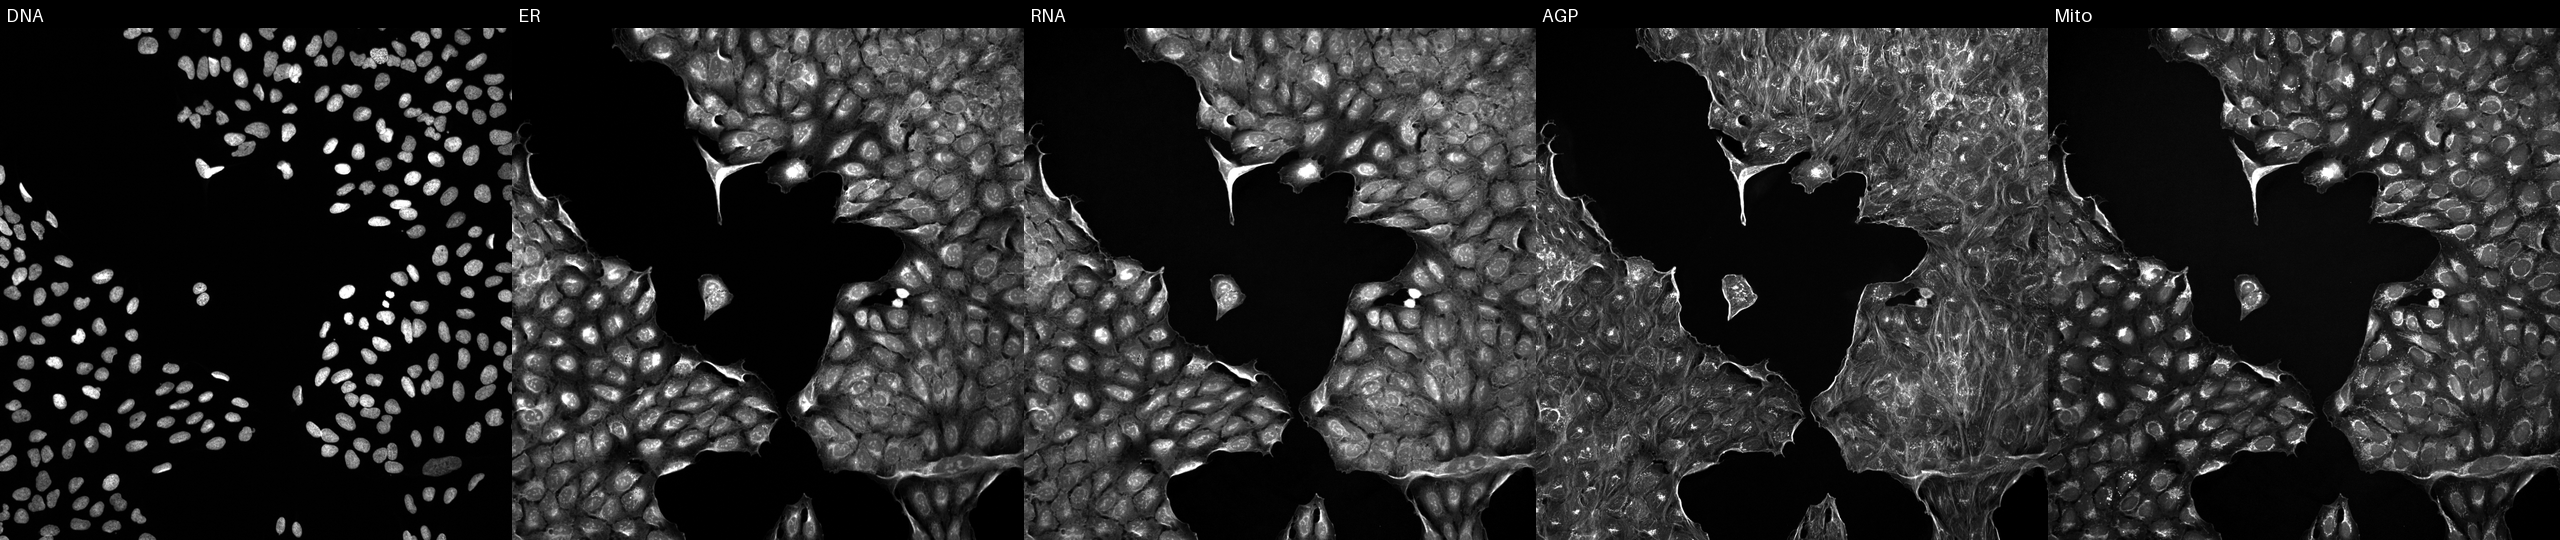
JUMP Cell Painting — TARGET2 plate. U2OS cells treated with a small-molecule compound (InChIKey ALOBUEHUHMBRLE-UHFFFAOYSA-N) (JUMP id JCP2022_002206). Panels show, left to right, Hoechst 33342, concanavalin A, SYTO 14, phalloidin and WGA, MitoTracker.